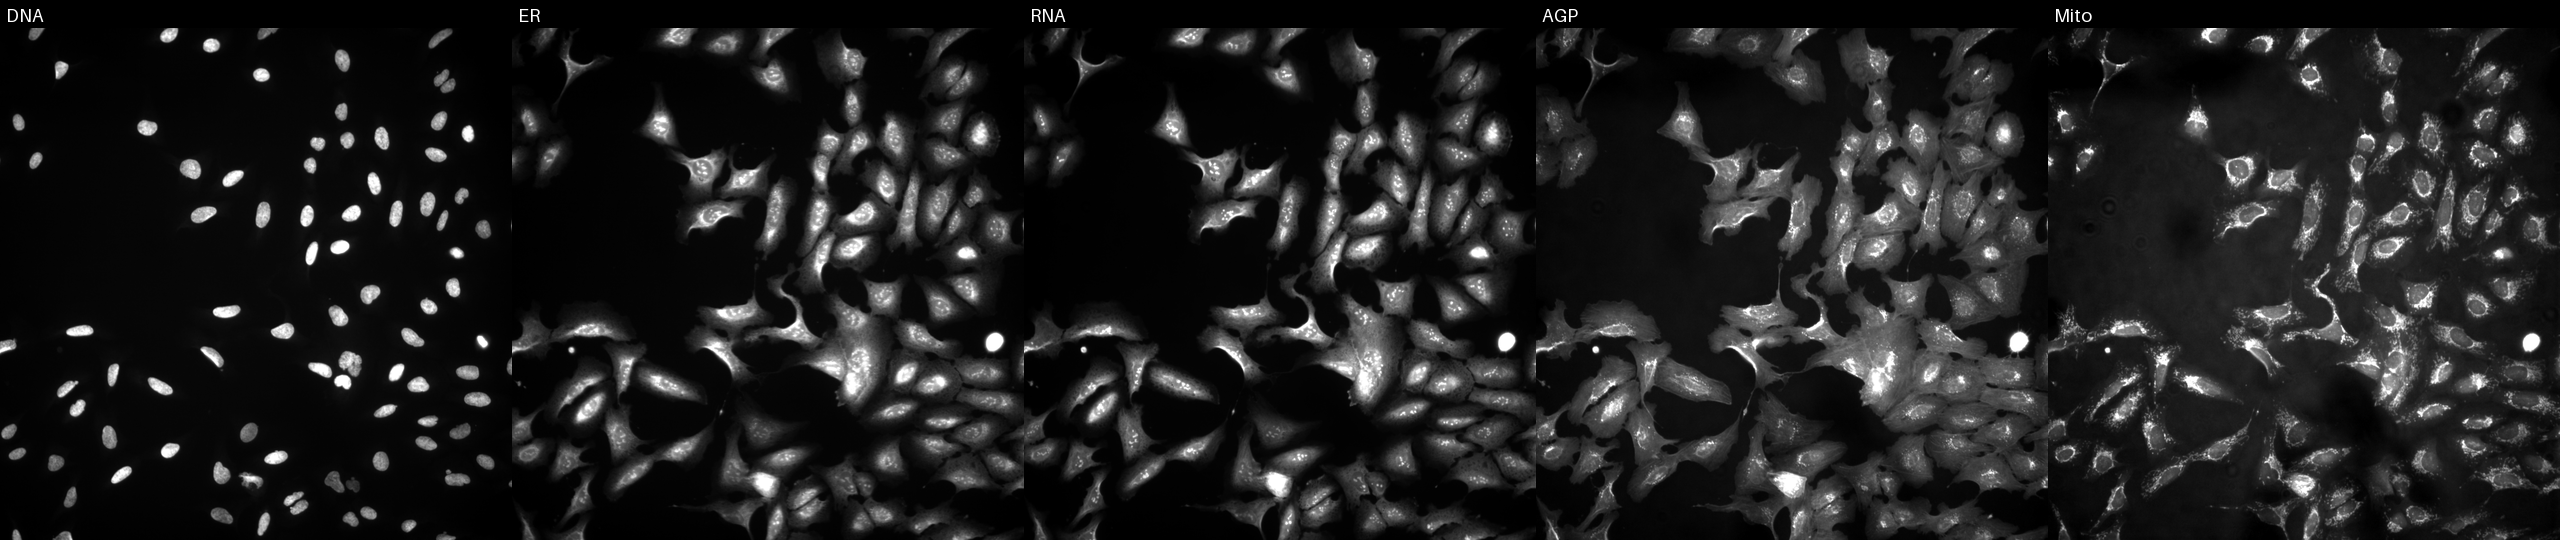
JUMP Cell Painting — ORF plate. U2OS cells transduced with an ORF construct for SAMHD1. The five panels, left to right, show DNA (nuclei); ER (endoplasmic reticulum); RNA (nucleoli and cytoplasmic RNA); AGP (actin cytoskeleton, Golgi, and plasma membrane); Mito (mitochondria). Source 4, plate BR00121543, well O02.